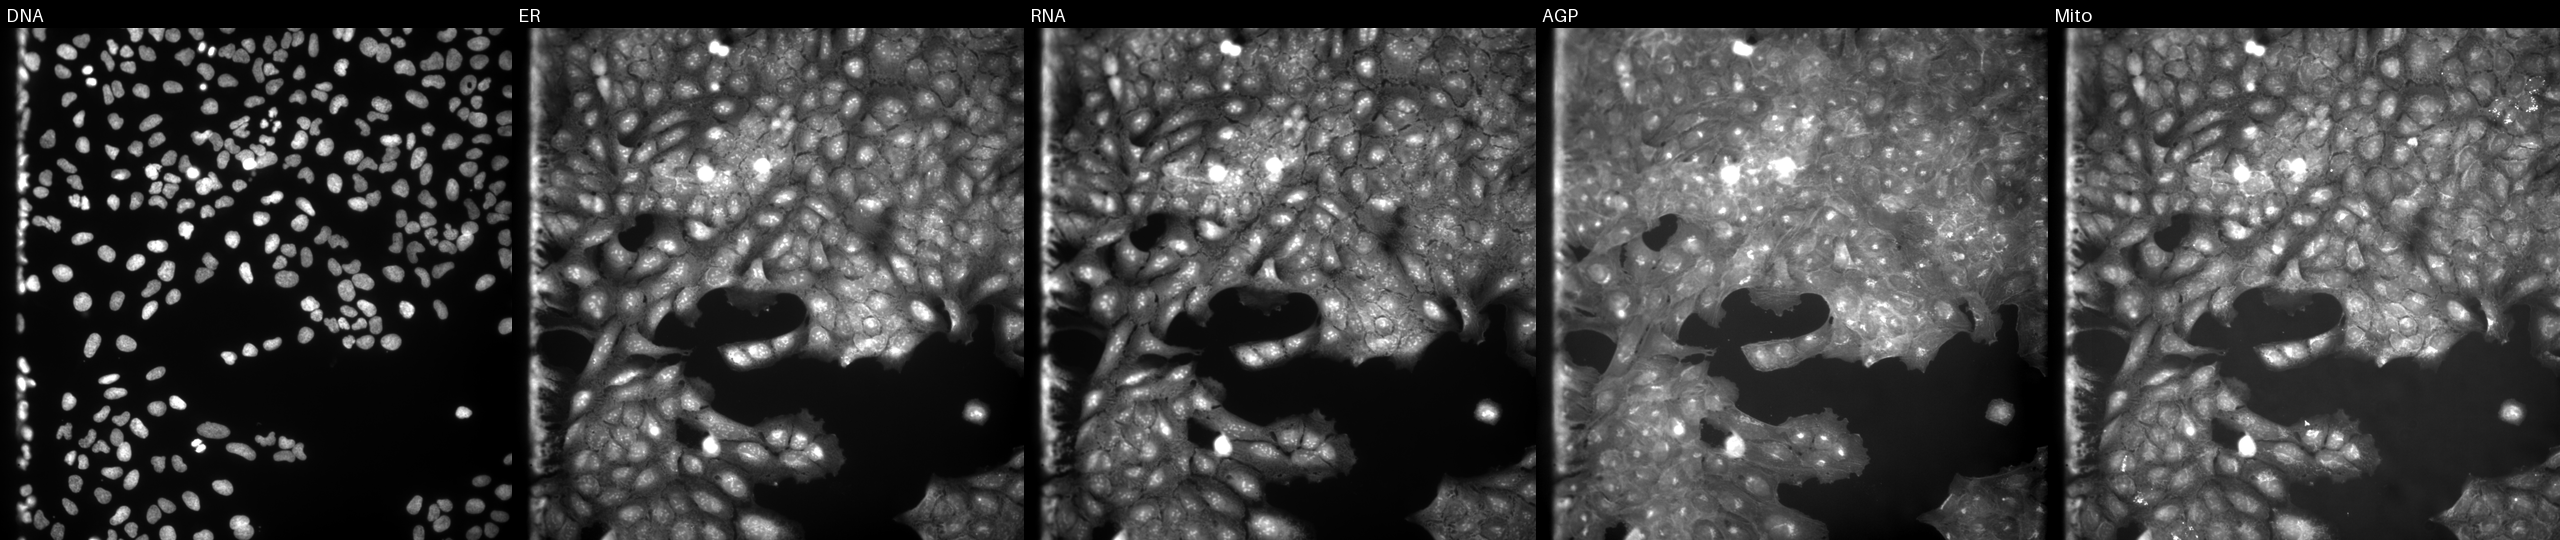
Five-channel Cell Painting image of U2OS cells perturbed with a small-molecule compound (InChIKey SPJOZZSIXXJYBT-UHFFFAOYSA-N) (JUMP id JCP2022_084763). Panels show, left to right, DNA, ER, RNA, AGP, and Mito. Source 9, plate GR00003381, well E11.